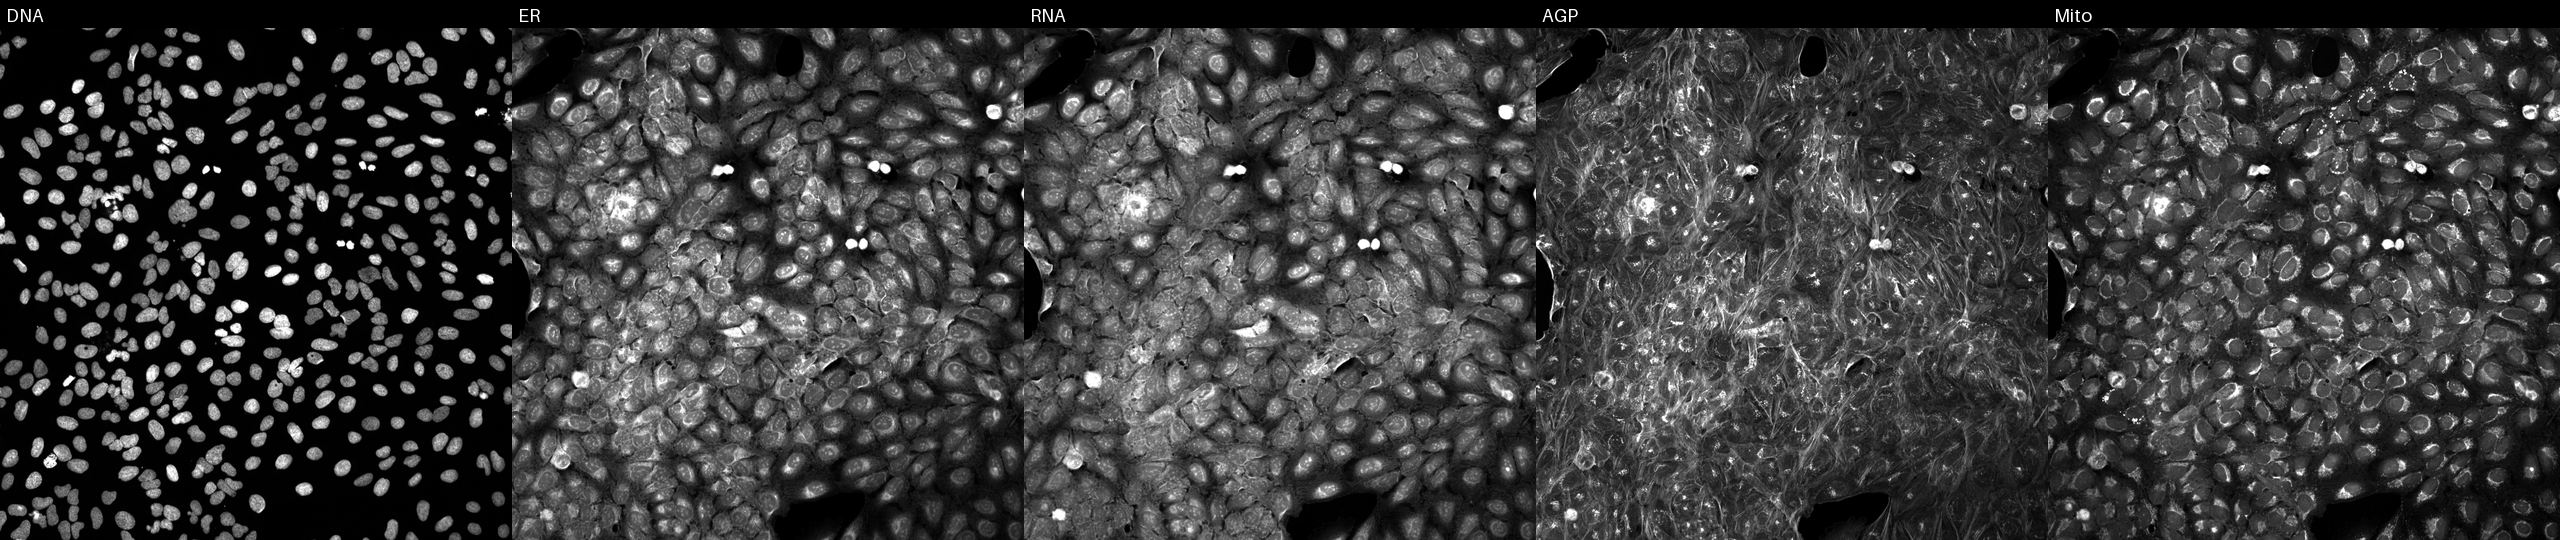
From left to right: DNA (nuclei); ER (endoplasmic reticulum); RNA (nucleoli and cytoplasmic RNA); AGP (actin cytoskeleton, Golgi, and plasma membrane); Mito (mitochondria). U2OS osteosarcoma cells perturbed with a small-molecule compound (JUMP id JCP2022_068606). Cell Painting assay, JUMP-CP dataset.